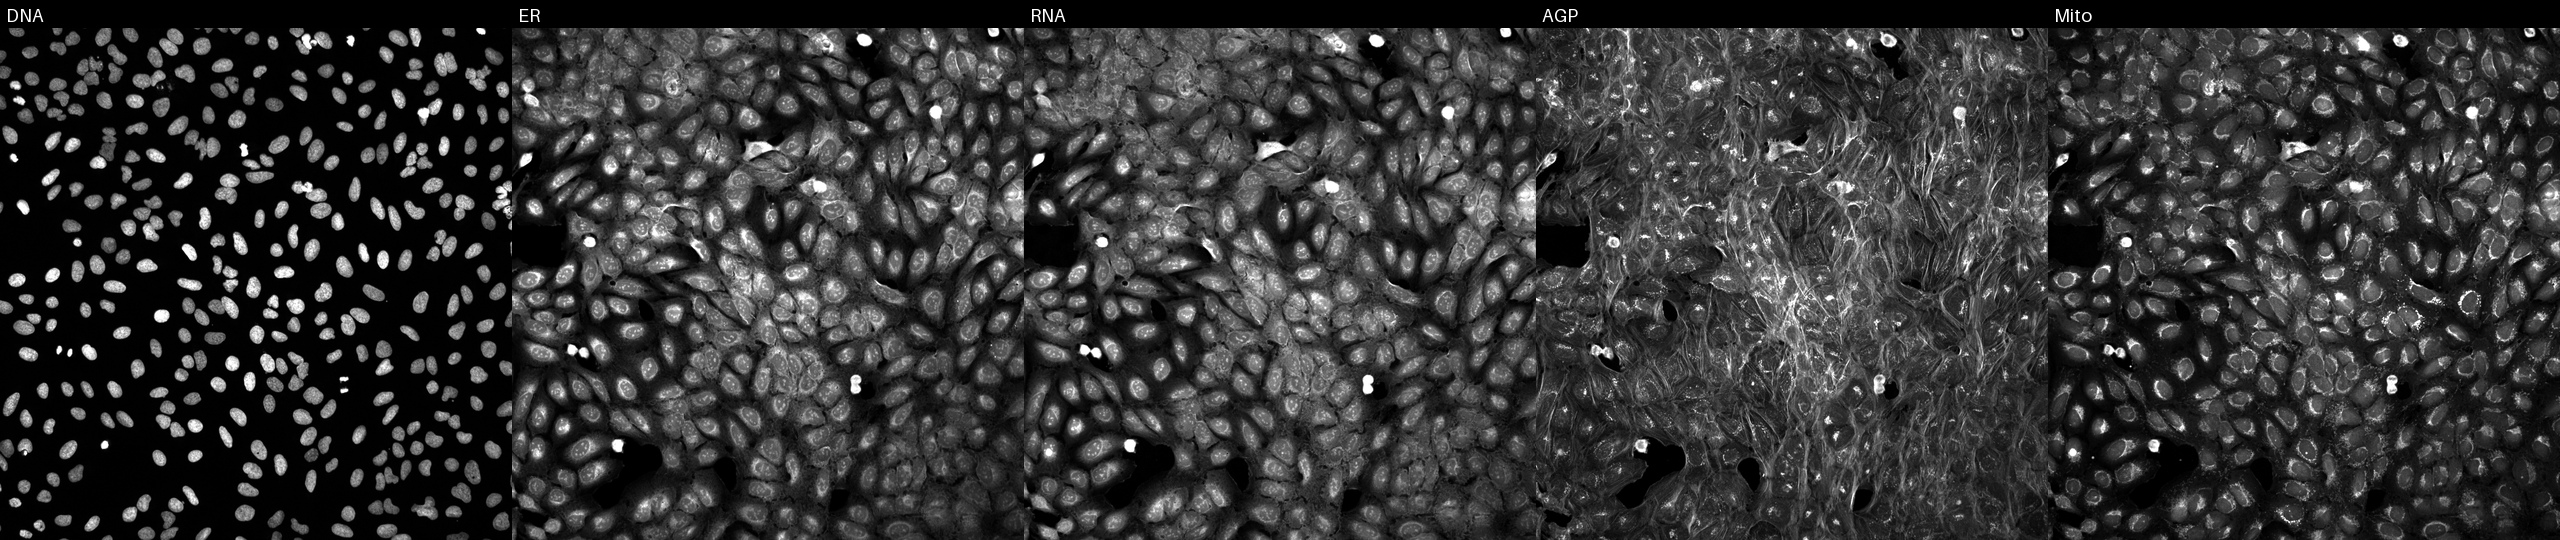
Five-channel Cell Painting image of U2OS cells perturbed with a small-molecule compound [SMILES: CN(C(=O)c1ccc(F)cc1C(F)(F)F)C1CCN(c2nnc(-c3ccnn3C)c3ccccc23)CC1]. Panels show, left to right, Hoechst 33342, concanavalin A, SYTO 14, phalloidin and WGA, MitoTracker.